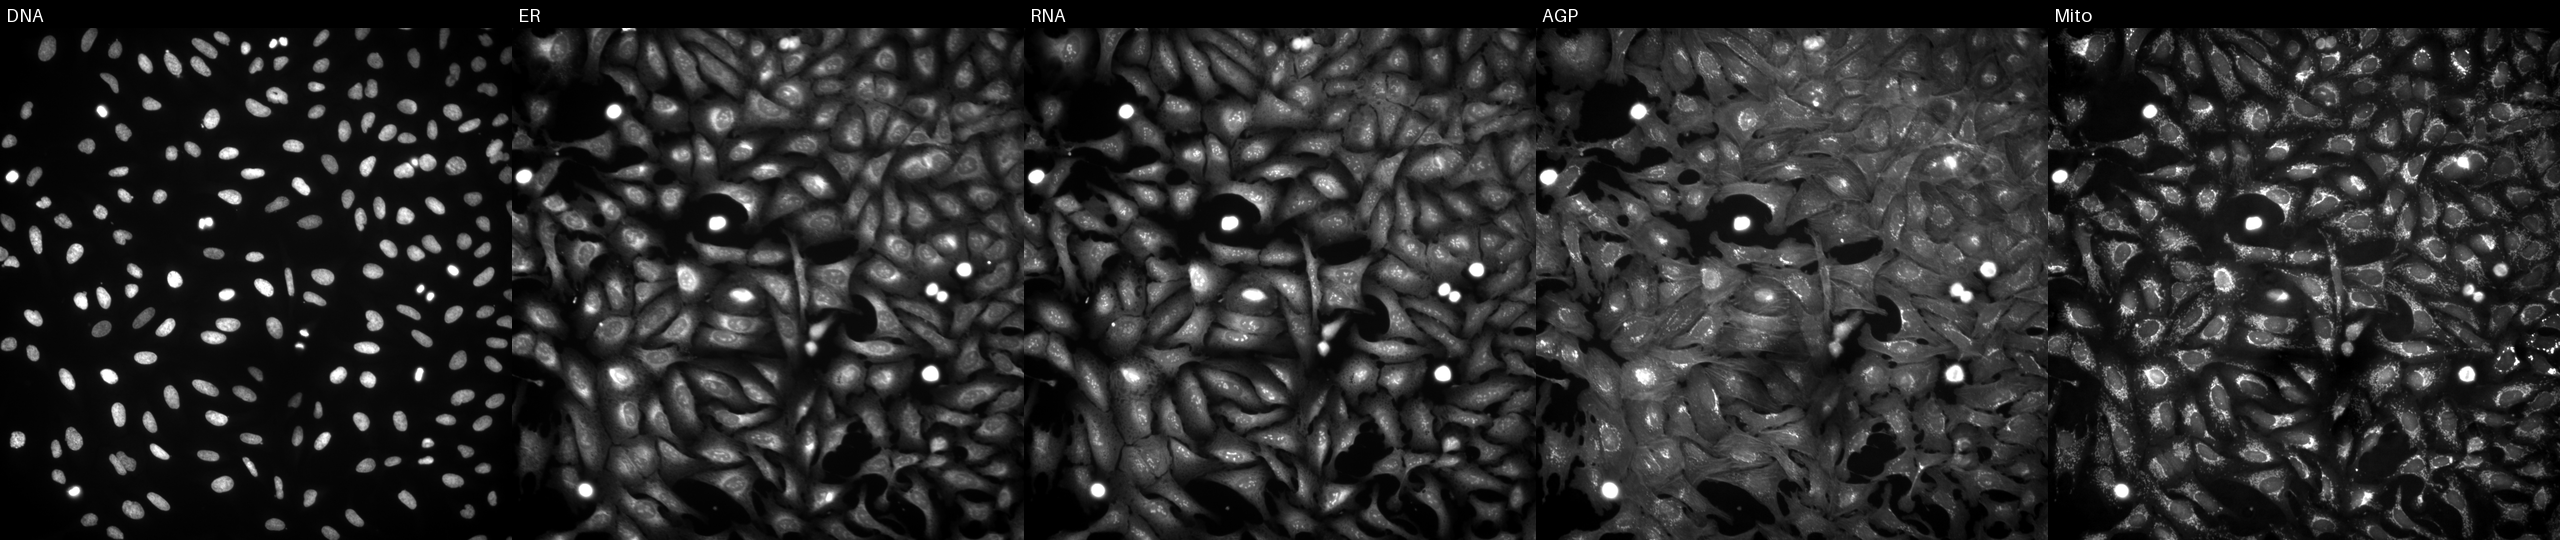
U2OS cells, Cell Painting assay, with DUSP16 overexpressed (ORF) (JUMP id JCP2022_908453). Channels (left→right): DNA, ER, RNA, AGP, and Mito. Each panel is percentile-stretched 16-bit fluorescence. Source 4, plate BR00124790, well E24.